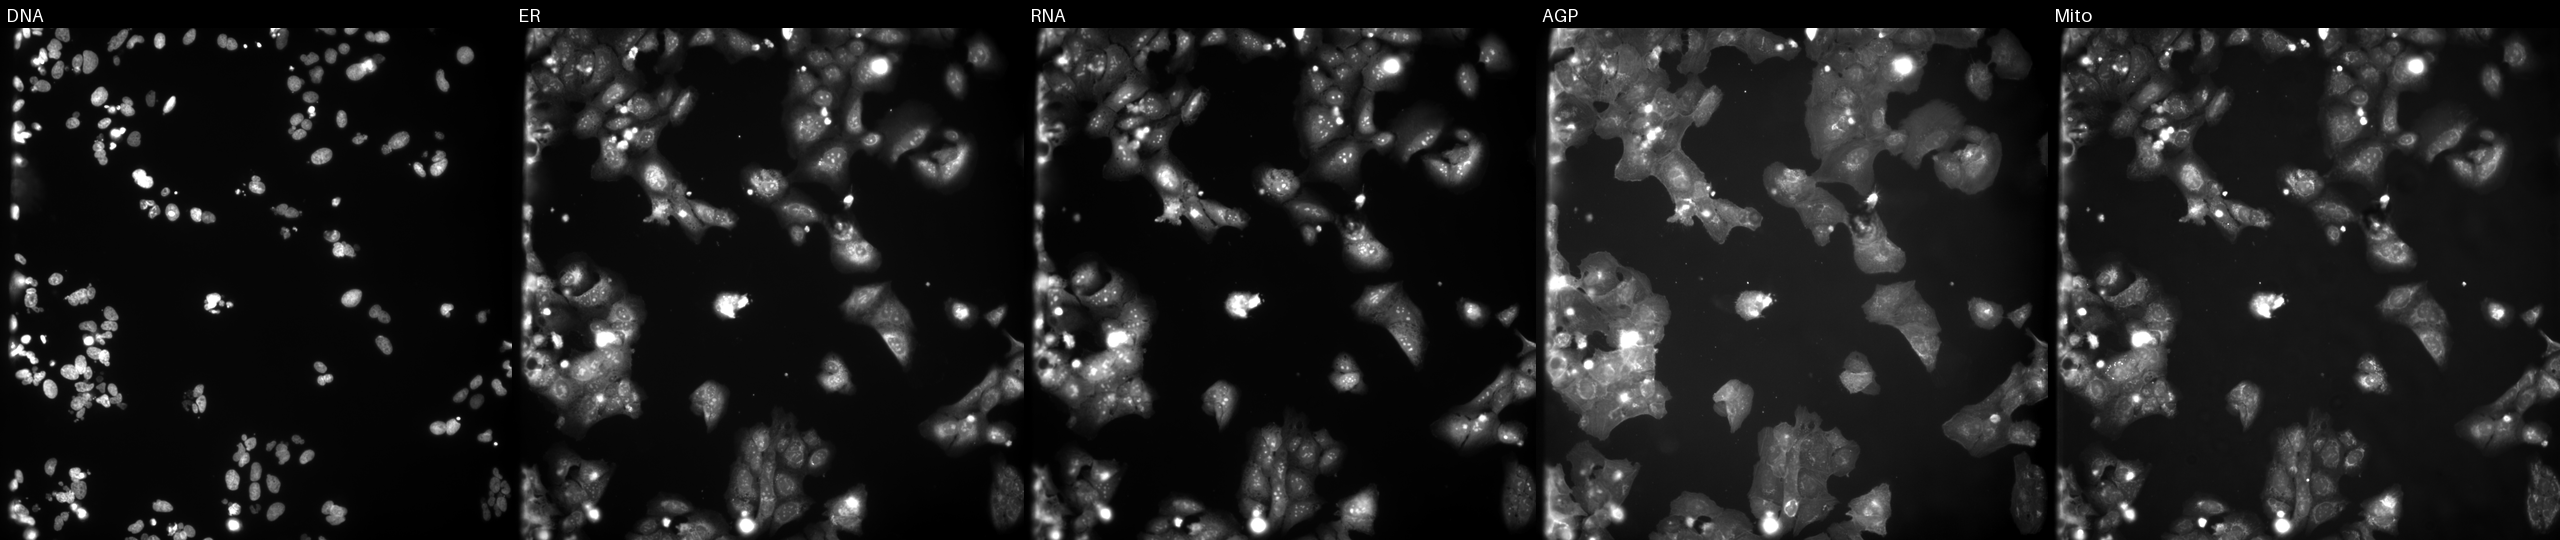
U2OS cells, Cell Painting assay, perturbed with a small-molecule compound. From left to right: Hoechst 33342, concanavalin A, SYTO 14, phalloidin and WGA, MitoTracker. Each panel is percentile-stretched 16-bit fluorescence. Source 9, plate GR00003381, well K09.